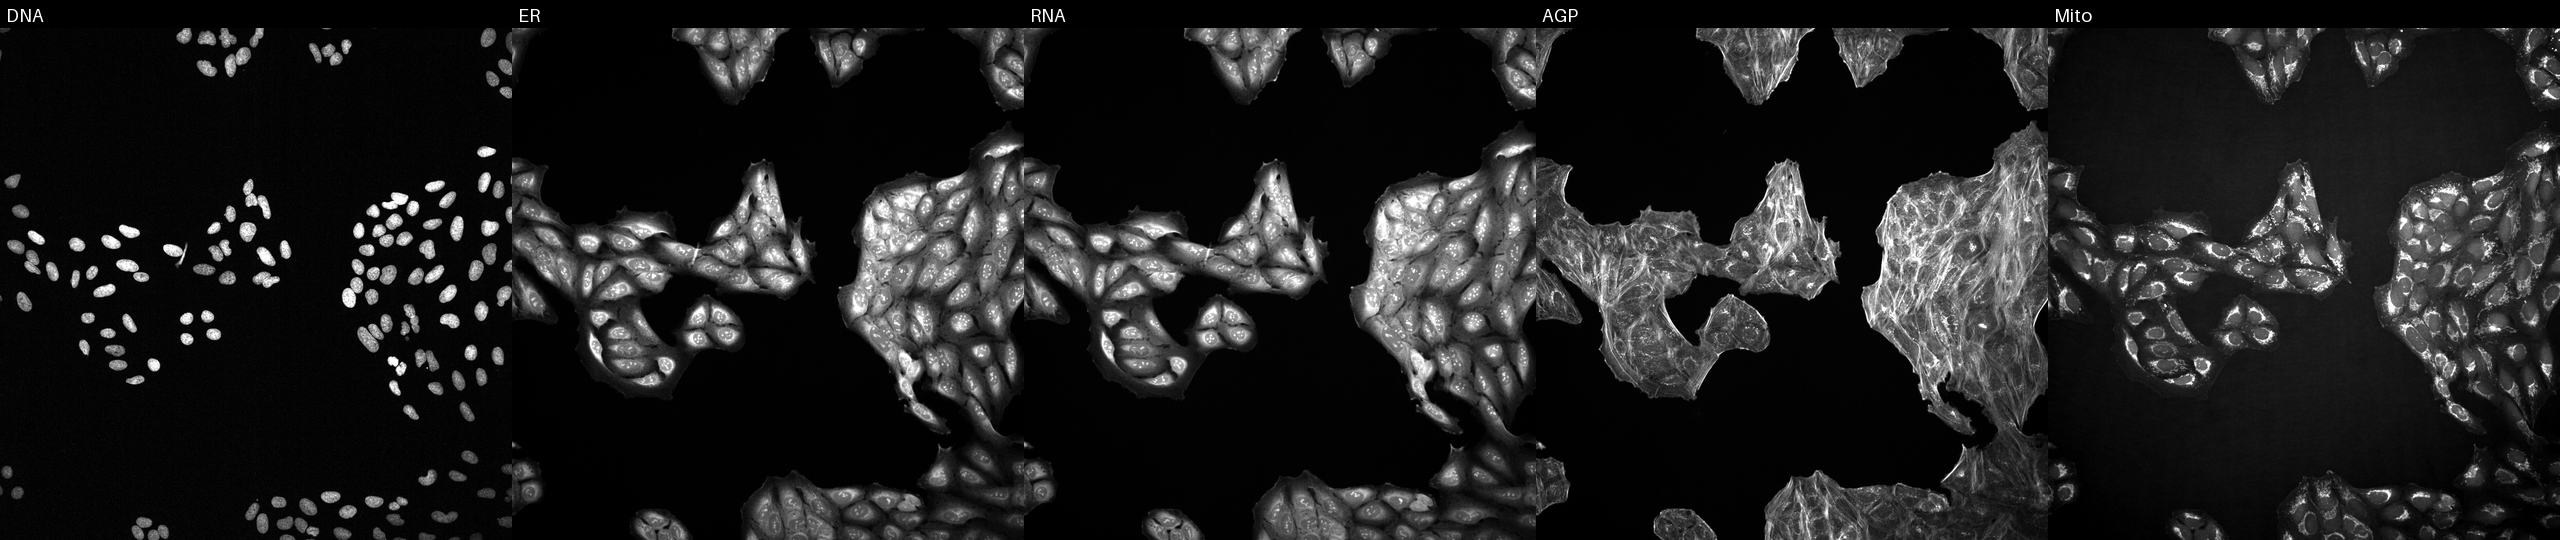
This image strip shows the five Cell Painting channels for a single field of U2OS cells exposed to a small-molecule compound (JUMP id JCP2022_030979). Channels (left→right): DNA (nuclei); ER (endoplasmic reticulum); RNA (nucleoli and cytoplasmic RNA); AGP (actin cytoskeleton, Golgi, and plasma membrane); Mito (mitochondria).